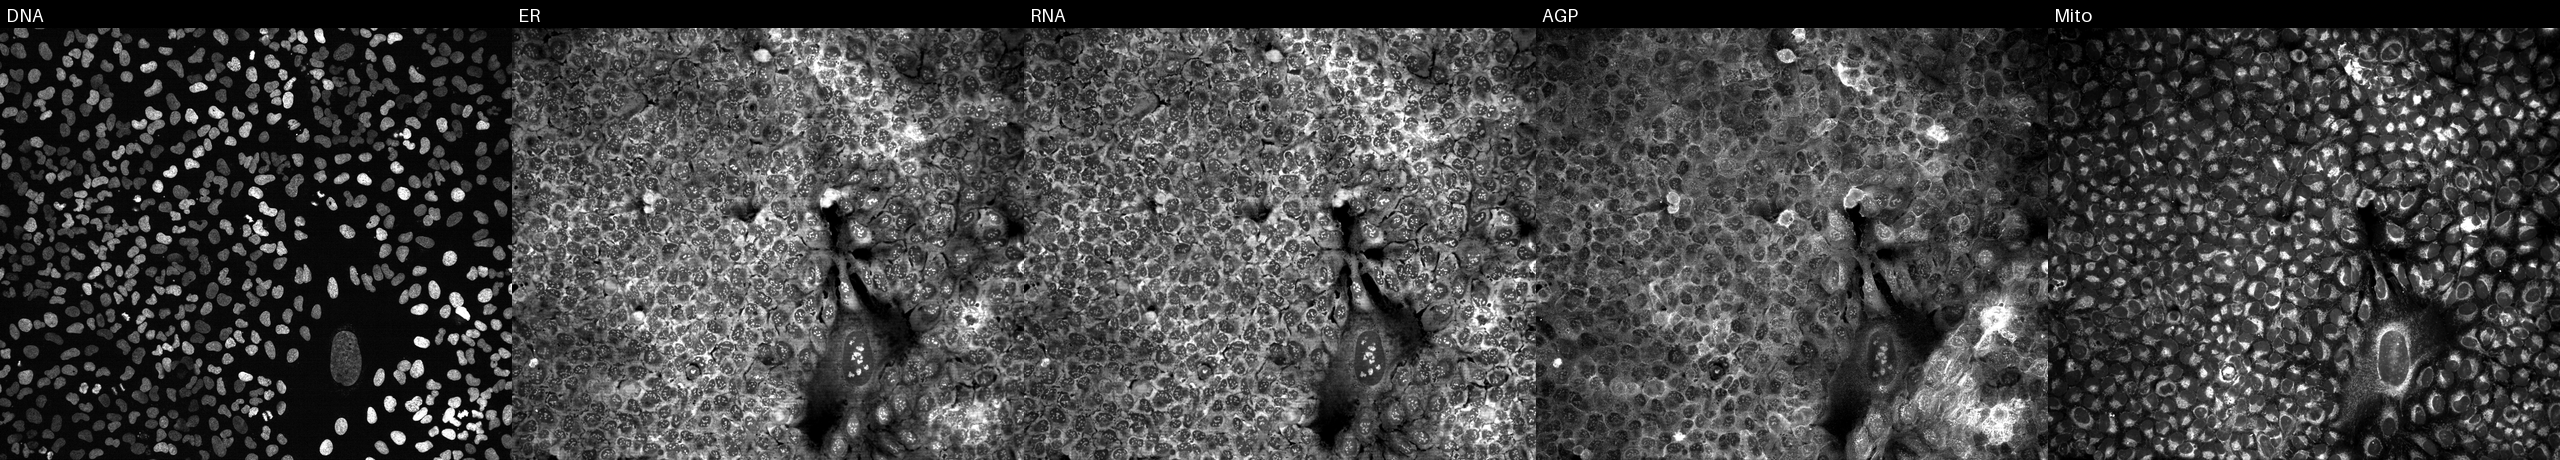
High-content fluorescence microscopy (Cell Painting). Cell line: U2OS. Perturbation: following CRISPR knockout of UCP2. Channels (left→right): Hoechst 33342, concanavalin A, SYTO 14, phalloidin and WGA, MitoTracker. Source 13, plate CP-CC9-R4-03, well H04.